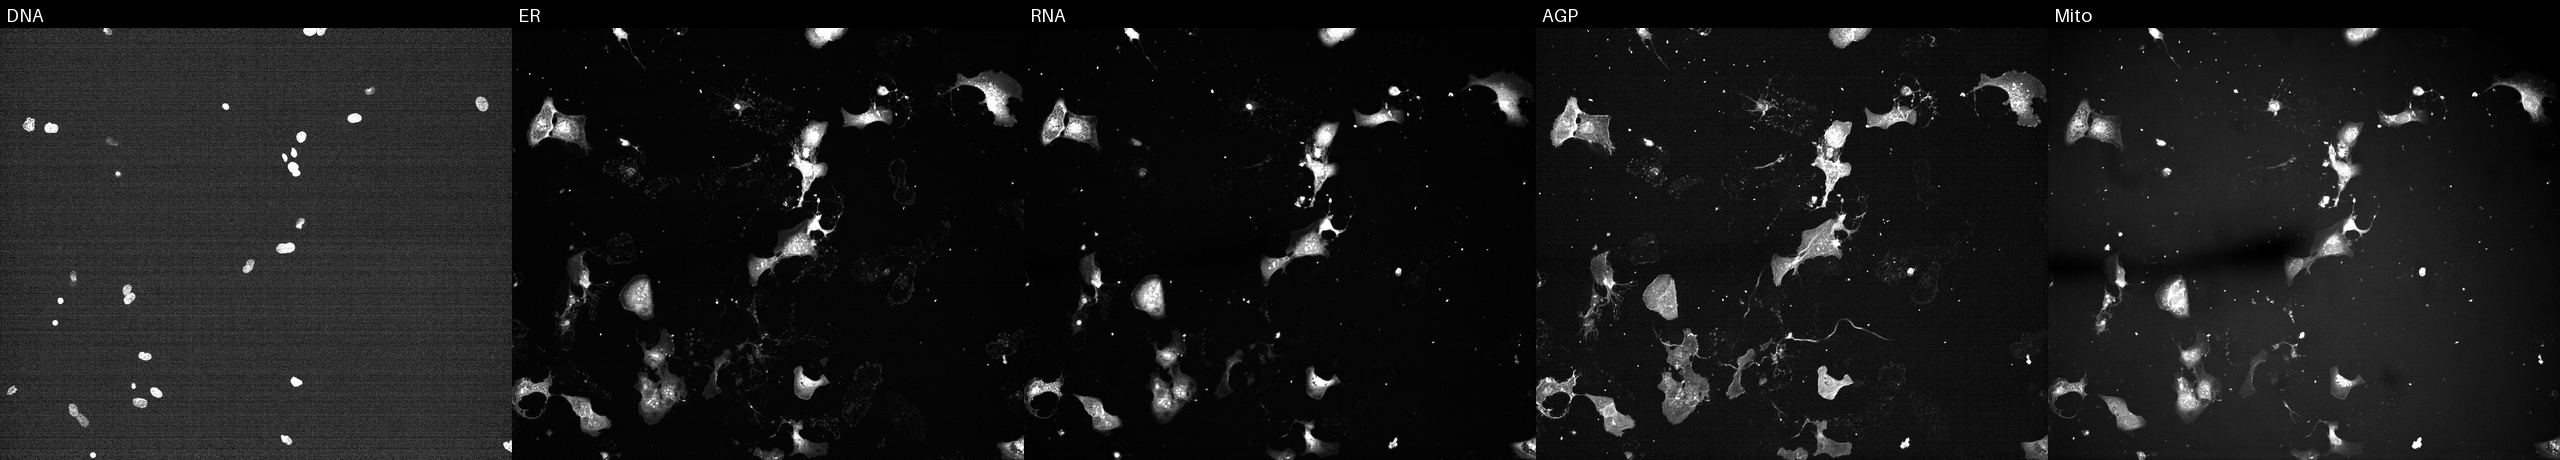
Channels (left→right): DNA (nuclei); ER (endoplasmic reticulum); RNA (nucleoli and cytoplasmic RNA); AGP (actin cytoskeleton, Golgi, and plasma membrane); Mito (mitochondria). U2OS osteosarcoma cells exposed to a small-molecule compound (InChIKey AJVXVYTVAAWZAP-UHFFFAOYSA-N) (JUMP id JCP2022_001890). Cell Painting assay, JUMP-CP dataset. Source 7, plate CP1-SC1-25, well O05.